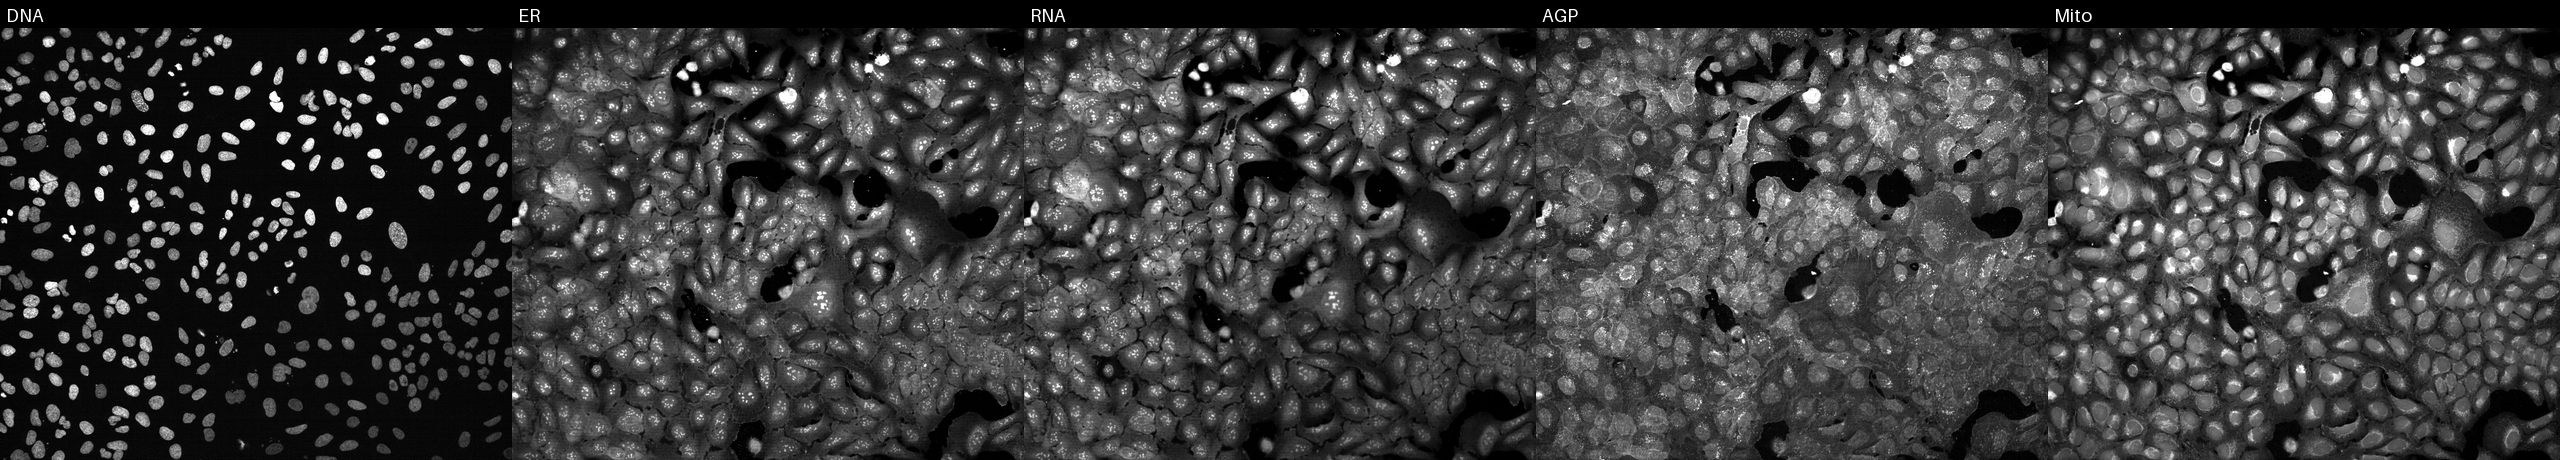
High-content fluorescence microscopy (Cell Painting). Cell line: U2OS. Perturbation: following CRISPR knockout of SLC1A2. From left to right: Hoechst 33342, concanavalin A, SYTO 14, phalloidin and WGA, MitoTracker.